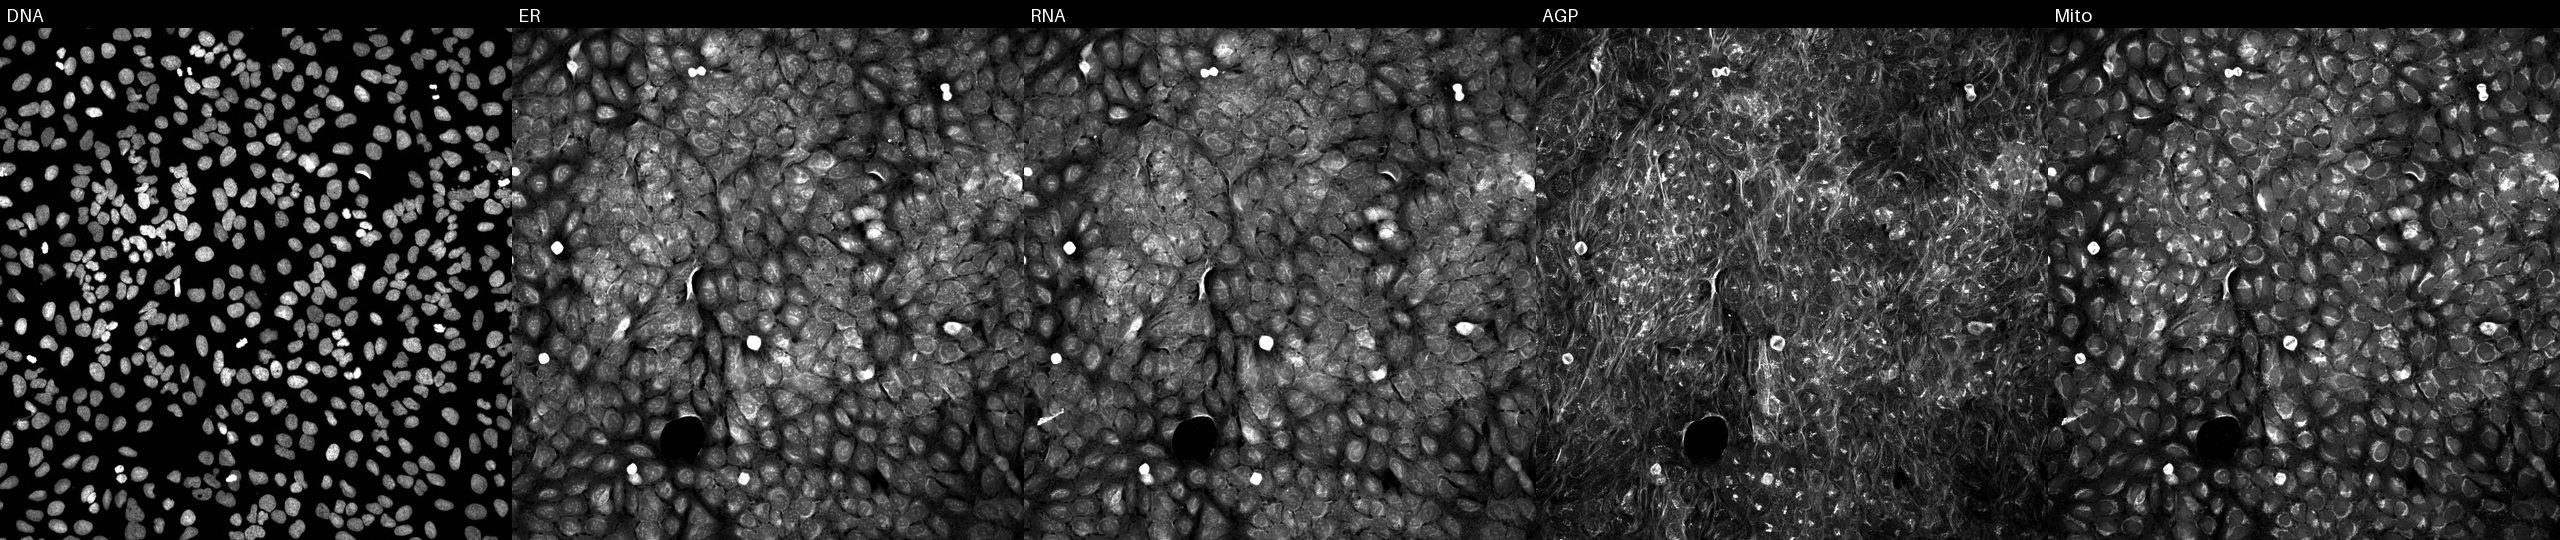
JUMP Cell Painting — COMPOUND plate. U2OS cells treated with DMSO vehicle only (negative control) (JUMP id JCP2022_033924). From left to right: DNA (nuclei); ER (endoplasmic reticulum); RNA (nucleoli and cytoplasmic RNA); AGP (actin cytoskeleton, Golgi, and plasma membrane); Mito (mitochondria).